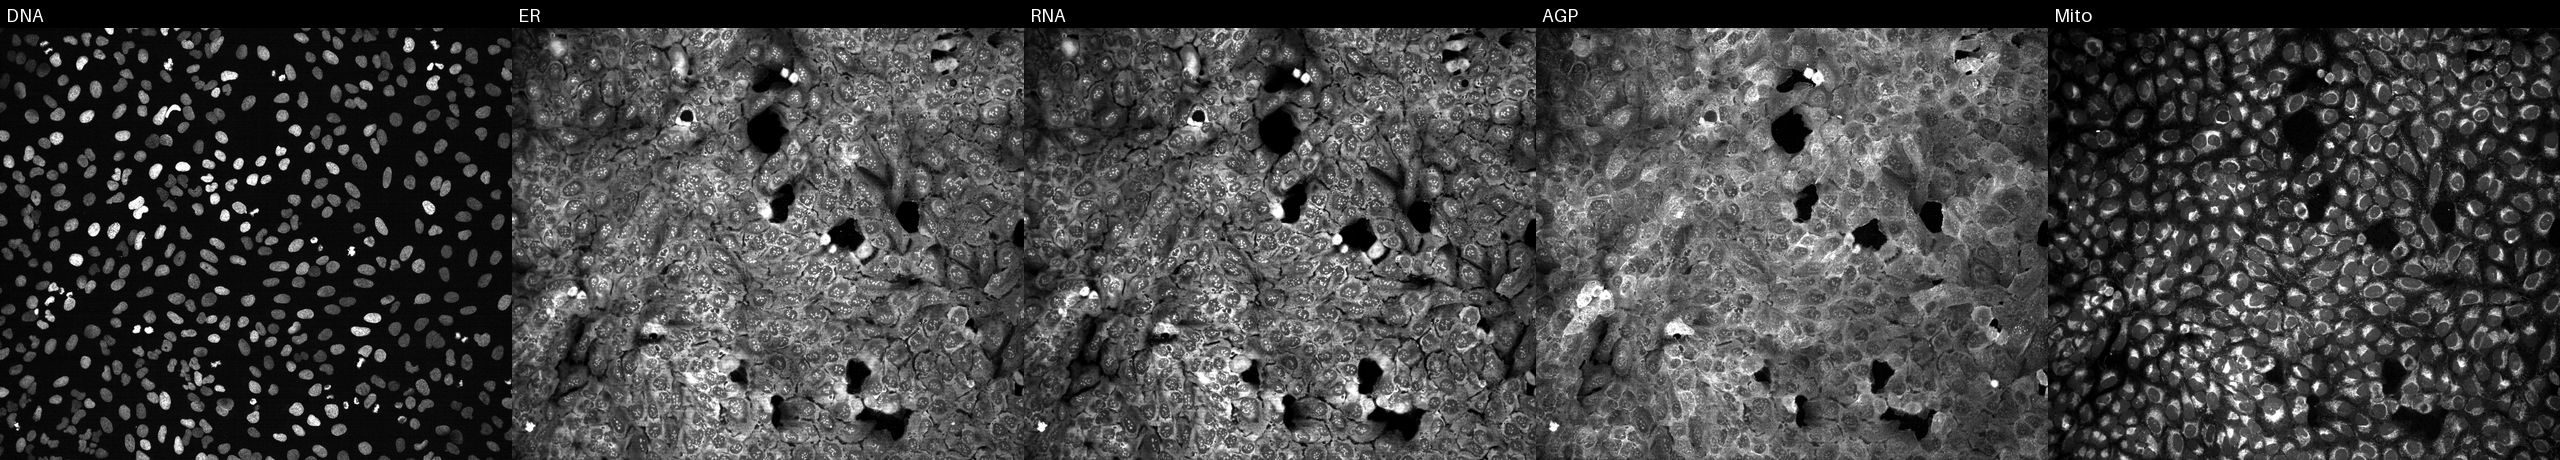
Five-channel Cell Painting image of U2OS cells exposed to DMSO alone as a negative control. Channels (left→right): Hoechst 33342, concanavalin A, SYTO 14, phalloidin and WGA, MitoTracker.